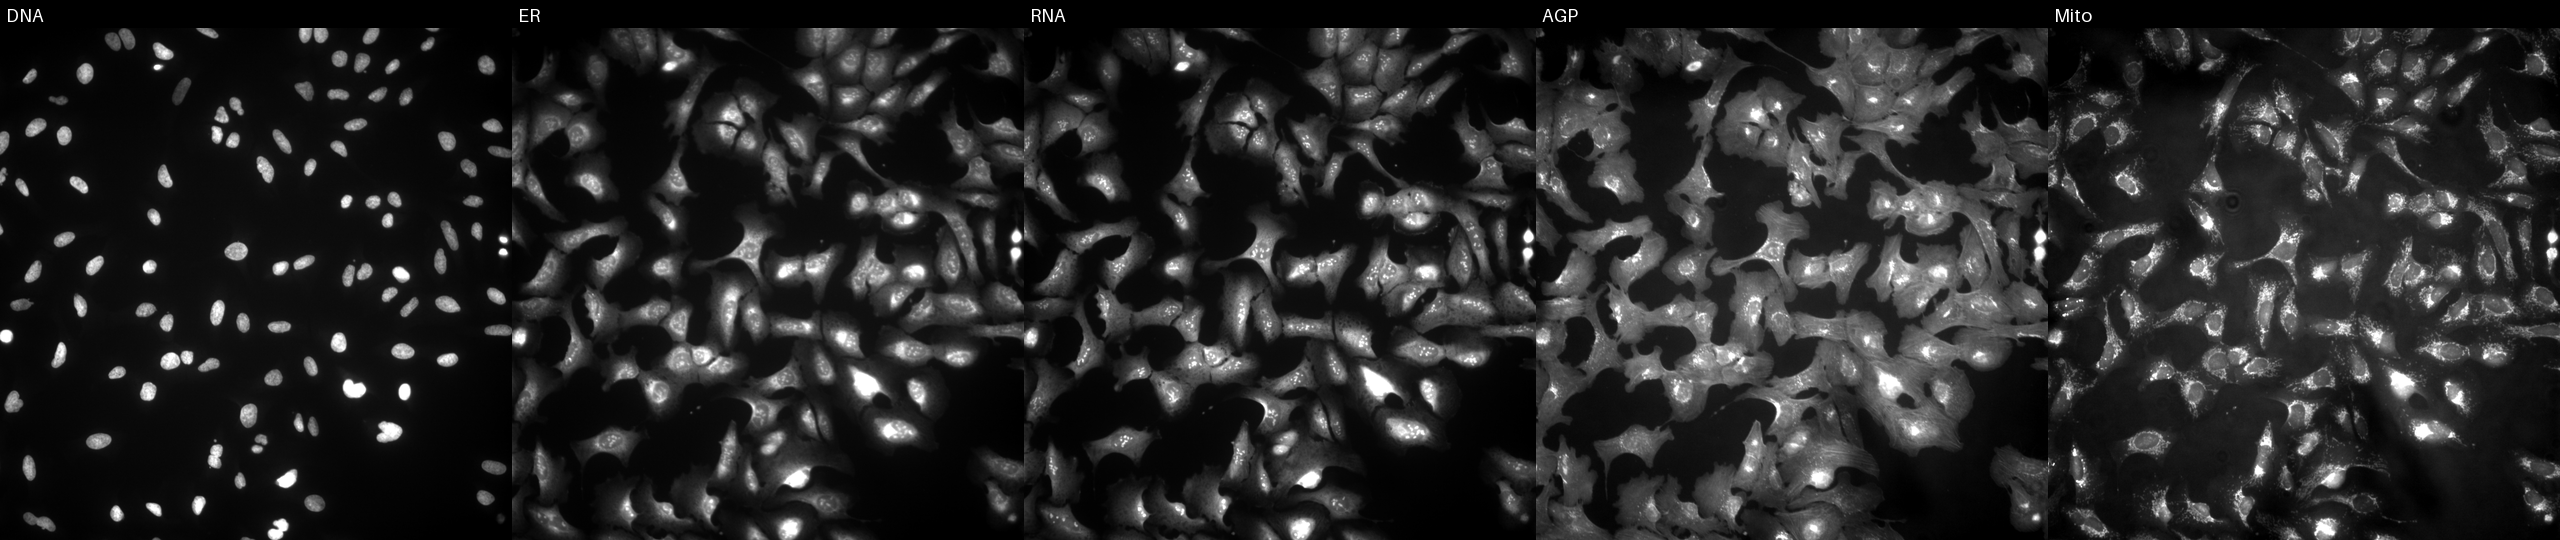
U2OS cells, Cell Painting assay, with ENPP5 overexpressed (ORF) (JUMP id JCP2022_903635). Panels show, left to right, Hoechst 33342, concanavalin A, SYTO 14, phalloidin and WGA, MitoTracker. Each panel is percentile-stretched 16-bit fluorescence.